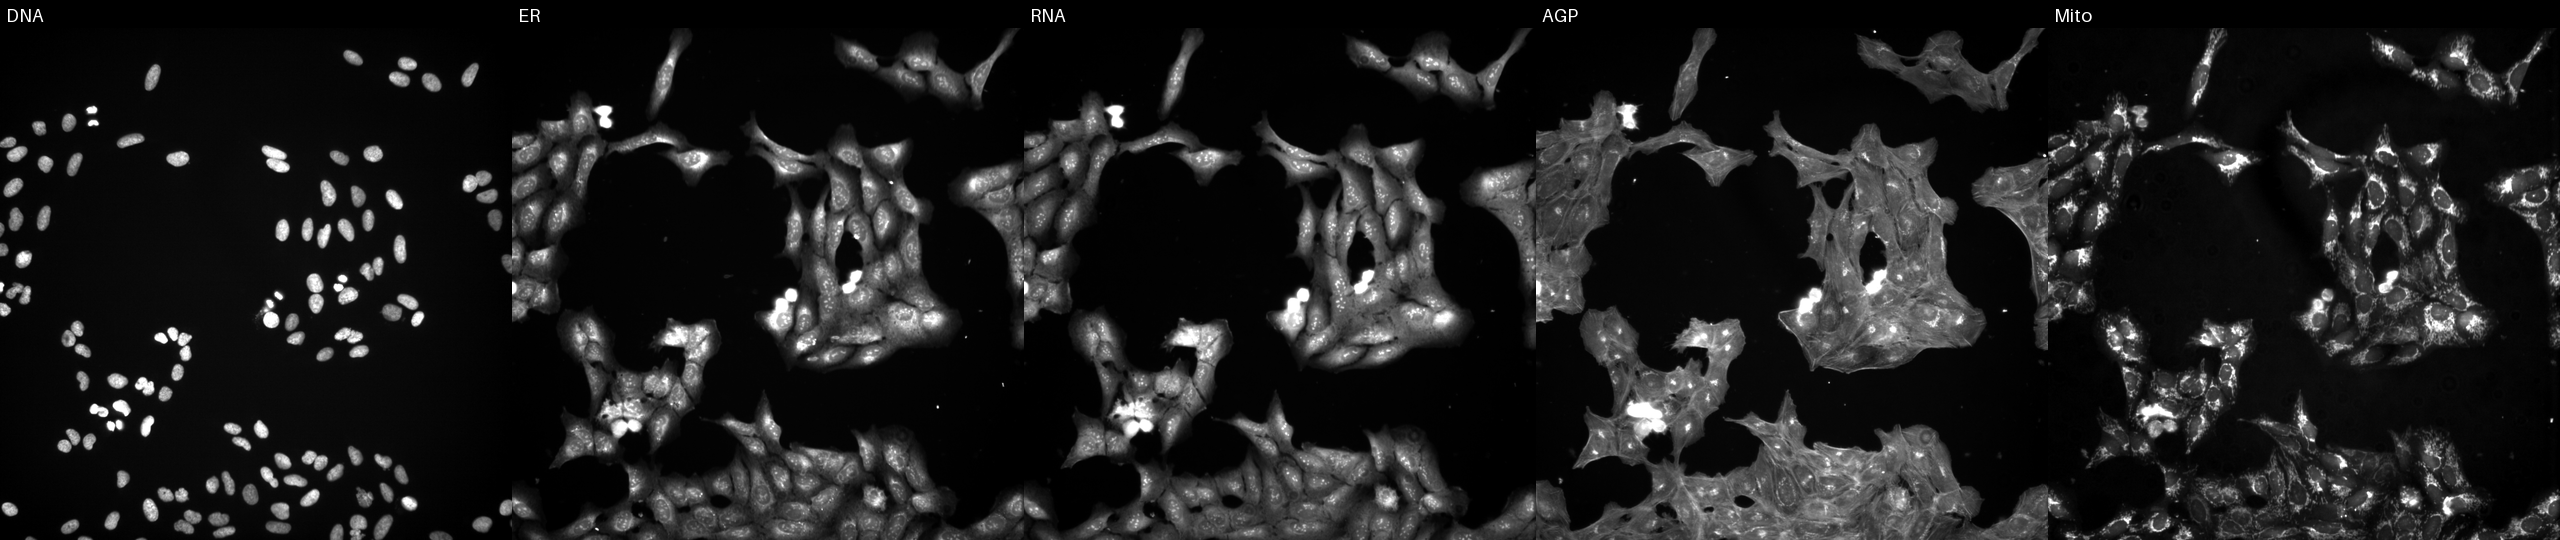
U2OS cells, Cell Painting assay, perturbed with a small-molecule compound (InChIKey VDQLKIBLTMPAHI-UHFFFAOYSA-N). From left to right: DNA (nuclei); ER (endoplasmic reticulum); RNA (nucleoli and cytoplasmic RNA); AGP (actin cytoskeleton, Golgi, and plasma membrane); Mito (mitochondria). Each panel is percentile-stretched 16-bit fluorescence.